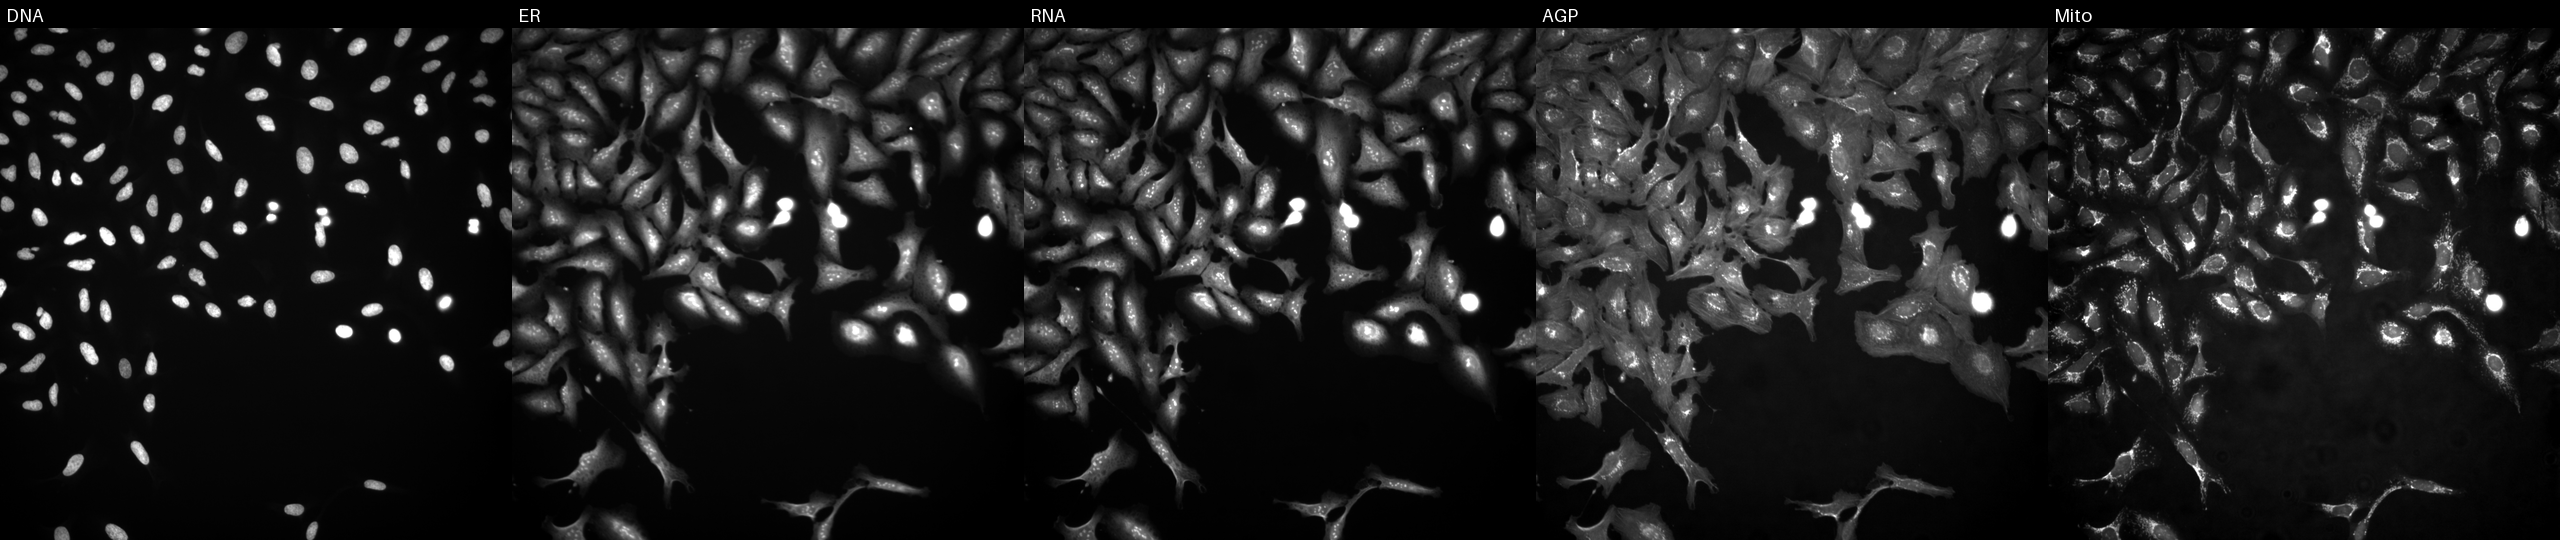
From left to right: Hoechst 33342, concanavalin A, SYTO 14, phalloidin and WGA, MitoTracker. U2OS osteosarcoma cells overexpressing TBR1 via ORF transduction (JUMP id JCP2022_913992). Cell Painting assay, JUMP-CP dataset. Source 4, plate BR00117035, well A17.